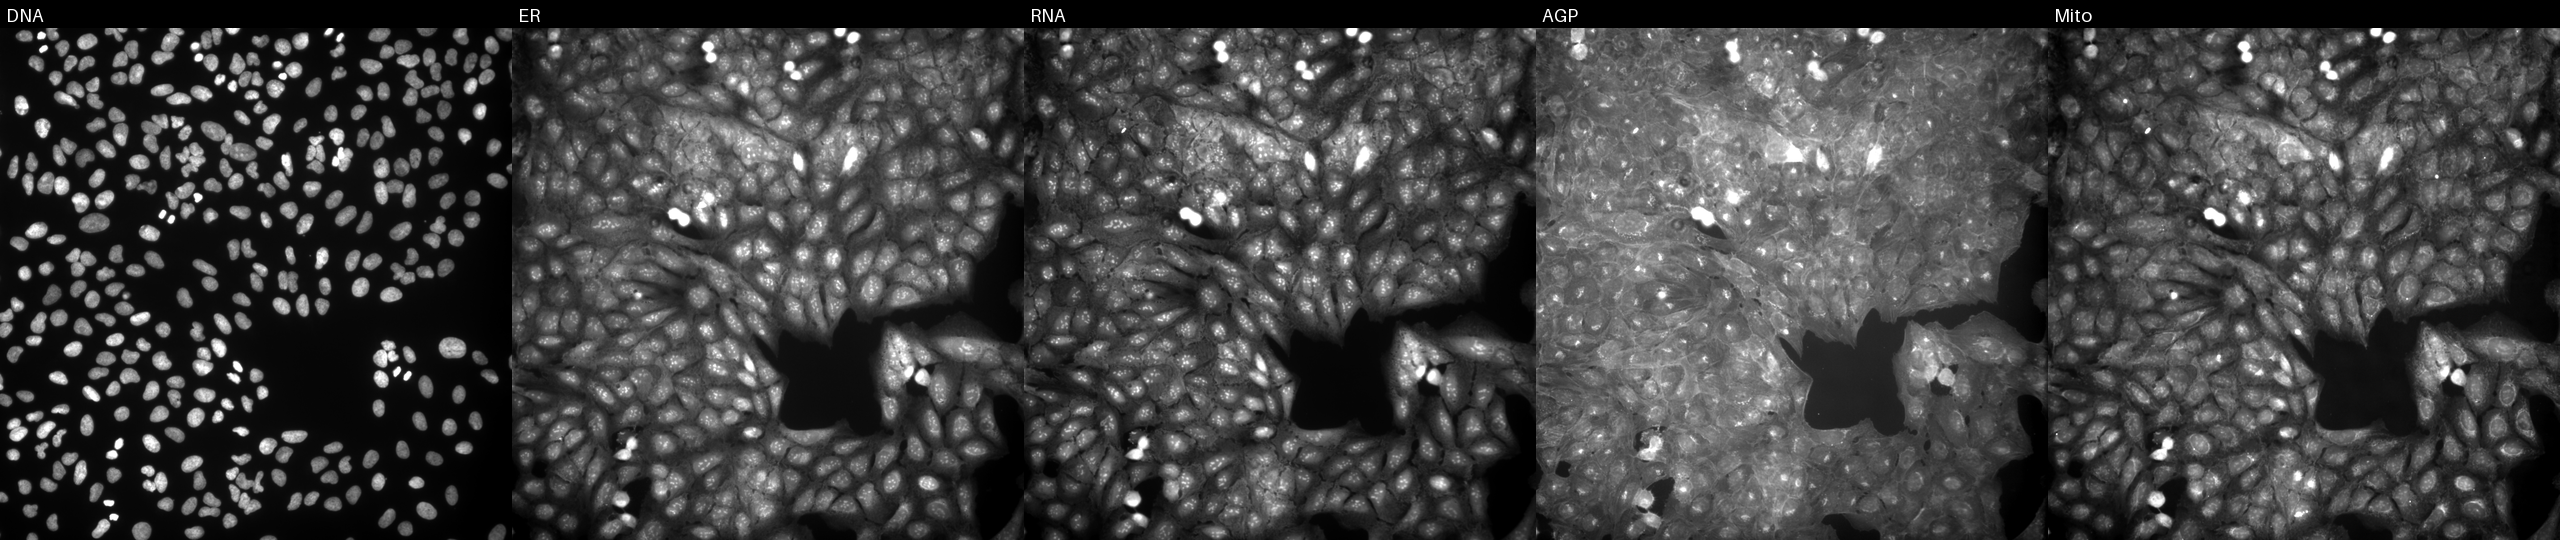
JUMP Cell Painting — COMPOUND plate. U2OS cells perturbed with a small-molecule compound (InChIKey AWJSUSSSVGZCGJ-UHFFFAOYSA-N). The five panels, left to right, show Hoechst 33342, concanavalin A, SYTO 14, phalloidin and WGA, MitoTracker.